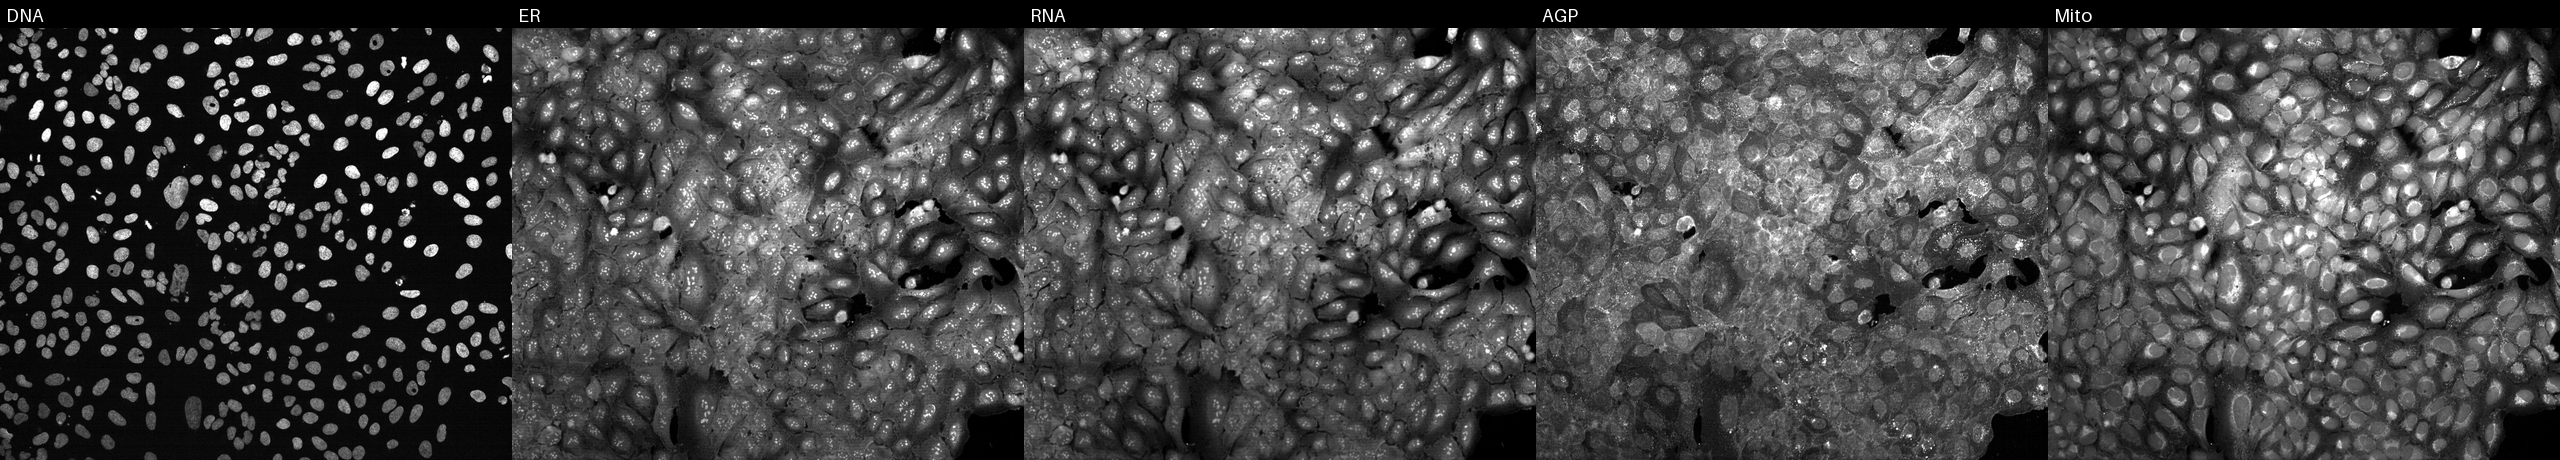
JUMP Cell Painting — CRISPR plate. U2OS cells CRISPR-edited to disrupt MAD2L2. The five panels, left to right, show DNA (nuclei); ER (endoplasmic reticulum); RNA (nucleoli and cytoplasmic RNA); AGP (actin cytoskeleton, Golgi, and plasma membrane); Mito (mitochondria).